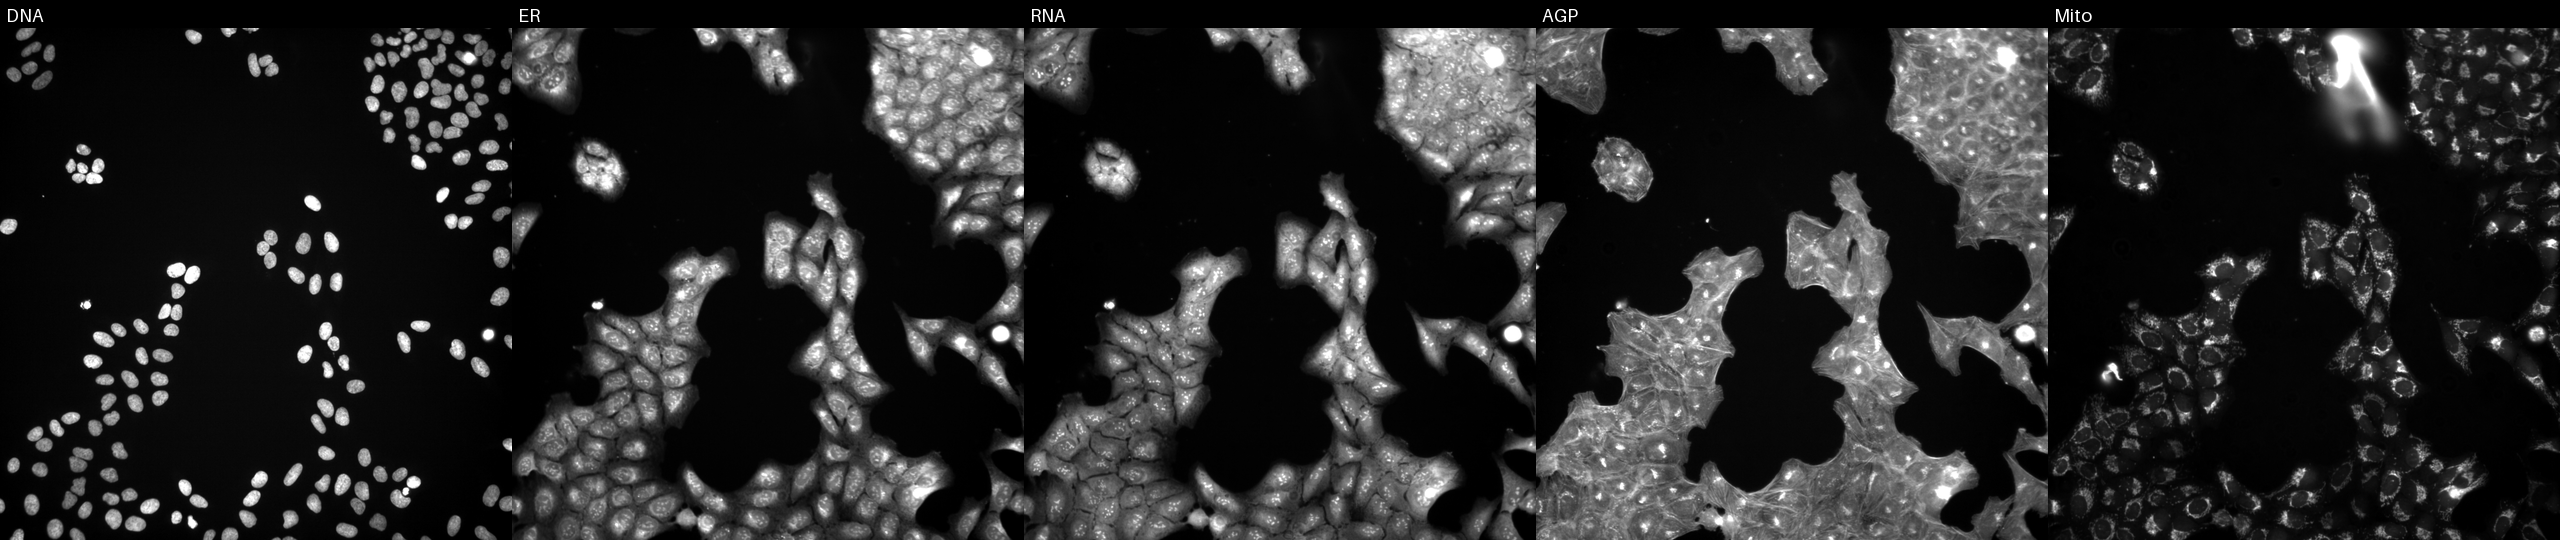
High-content fluorescence microscopy (Cell Painting). Cell line: U2OS. Perturbation: perturbed with a small-molecule compound (InChIKey LRRMQNGSYOUANY-UHFFFAOYSA-N) [SMILES: ON=Cc1ccc(-c2ccc(O)c(F)c2)c(Cl)c1O] (JUMP id JCP2022_051319). The five panels, left to right, show Hoechst 33342, concanavalin A, SYTO 14, phalloidin and WGA, MitoTracker.